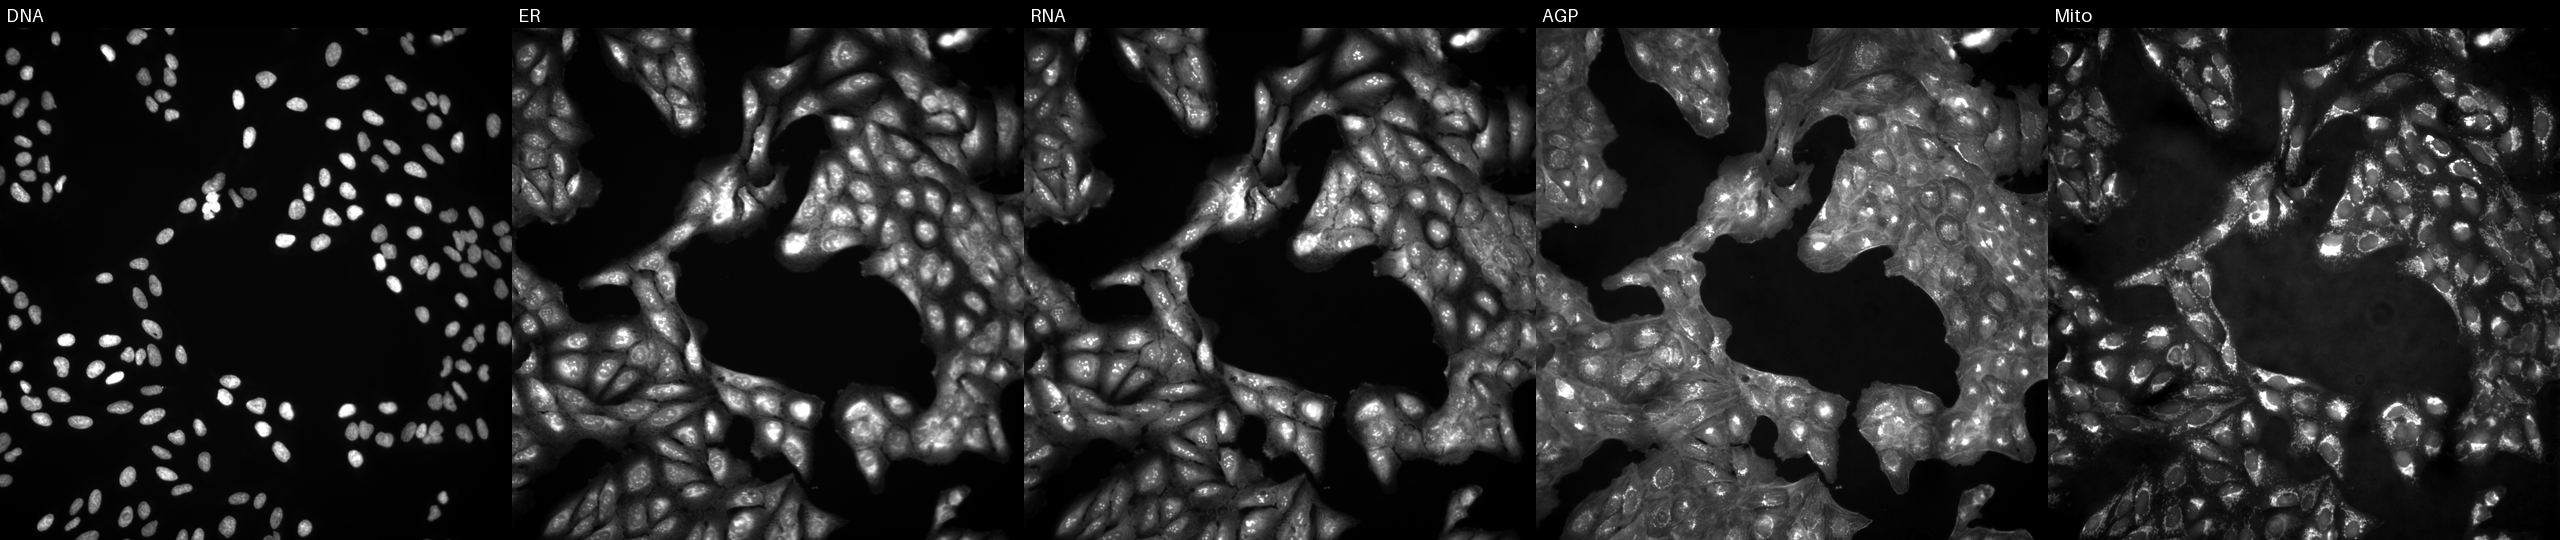
Five-channel Cell Painting image of U2OS cells in an empty control well (no perturbation). The five panels, left to right, show DNA (nuclei); ER (endoplasmic reticulum); RNA (nucleoli and cytoplasmic RNA); AGP (actin cytoskeleton, Golgi, and plasma membrane); Mito (mitochondria).